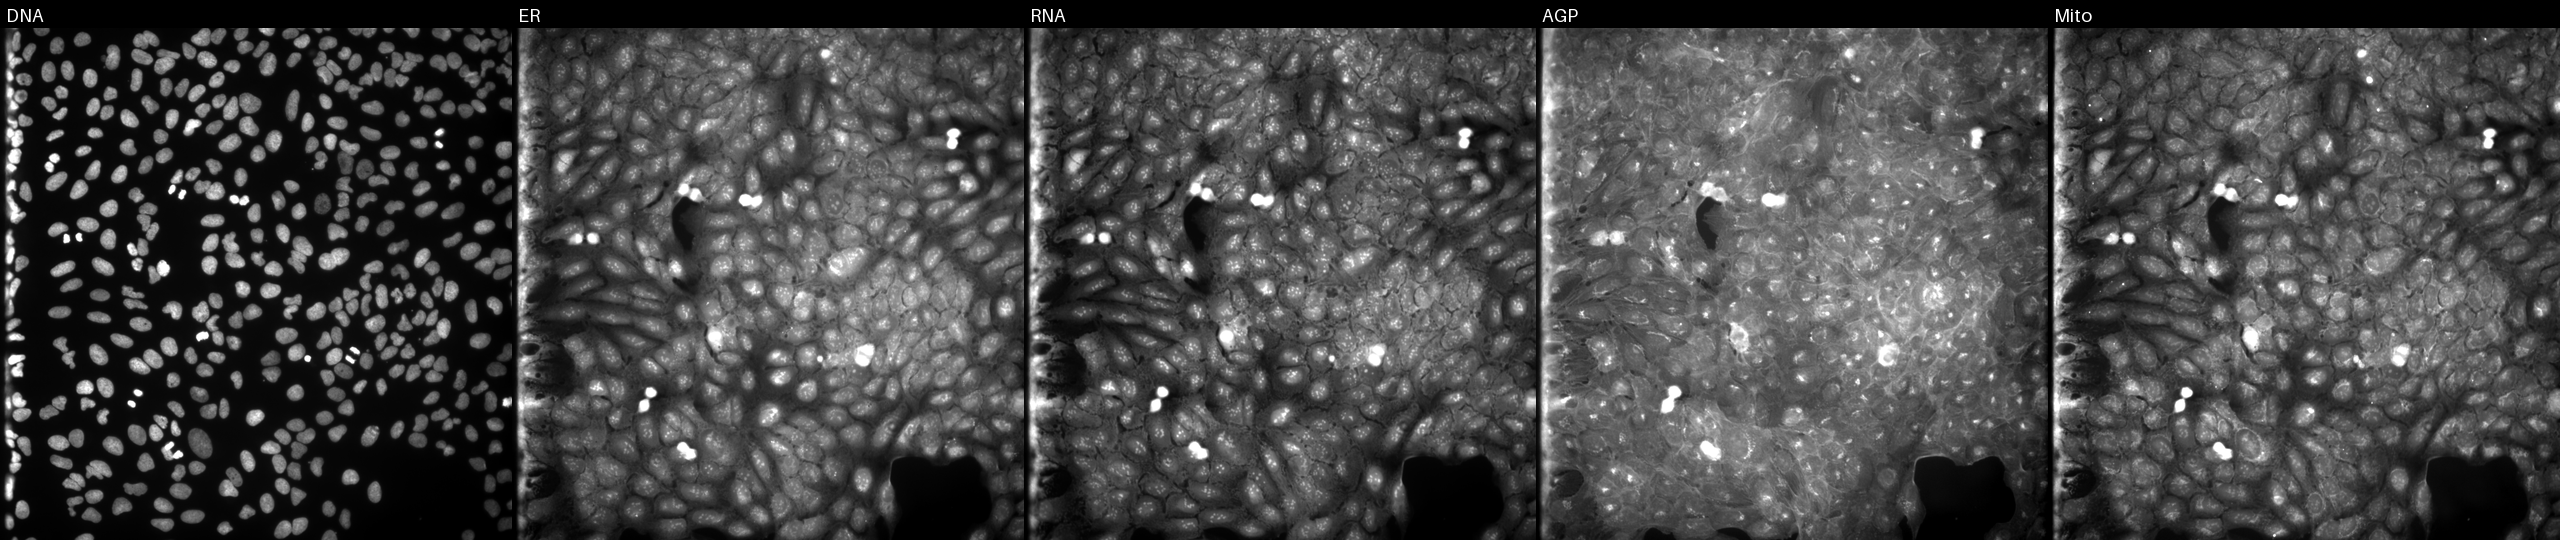
High-content fluorescence microscopy (Cell Painting). Cell line: U2OS. Perturbation: treated with a small-molecule compound (InChIKey AFEIJJFDRLYIAC-UHFFFAOYSA-N). Panels show, left to right, DNA (nuclei); ER (endoplasmic reticulum); RNA (nucleoli and cytoplasmic RNA); AGP (actin cytoskeleton, Golgi, and plasma membrane); Mito (mitochondria).